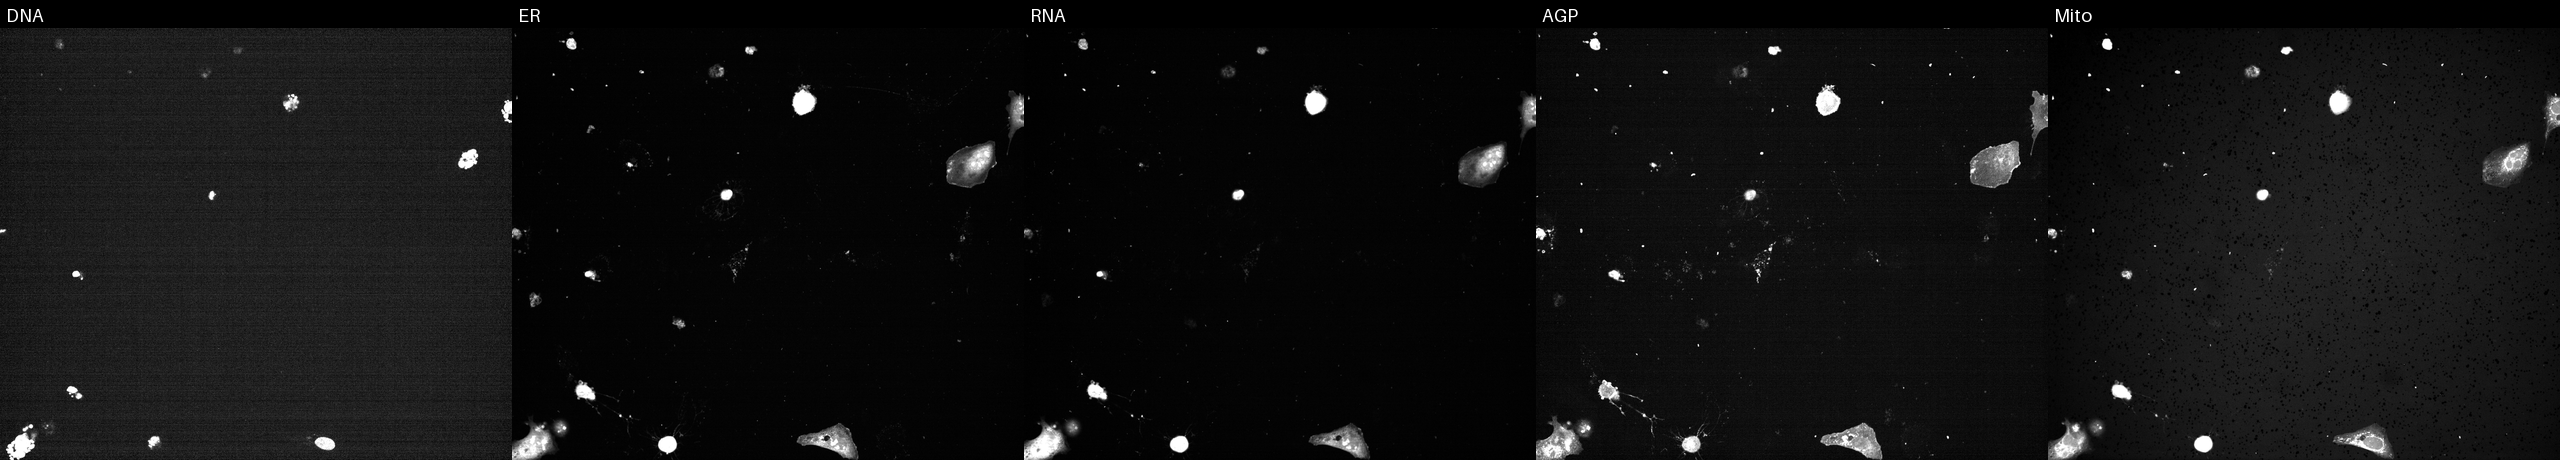
High-content fluorescence microscopy (Cell Painting). Cell line: U2OS. Perturbation: with PLK1 knocked out by CRISPR (positive control) (JUMP id JCP2022_805264). Panels show, left to right, DNA (nuclei); ER (endoplasmic reticulum); RNA (nucleoli and cytoplasmic RNA); AGP (actin cytoskeleton, Golgi, and plasma membrane); Mito (mitochondria).